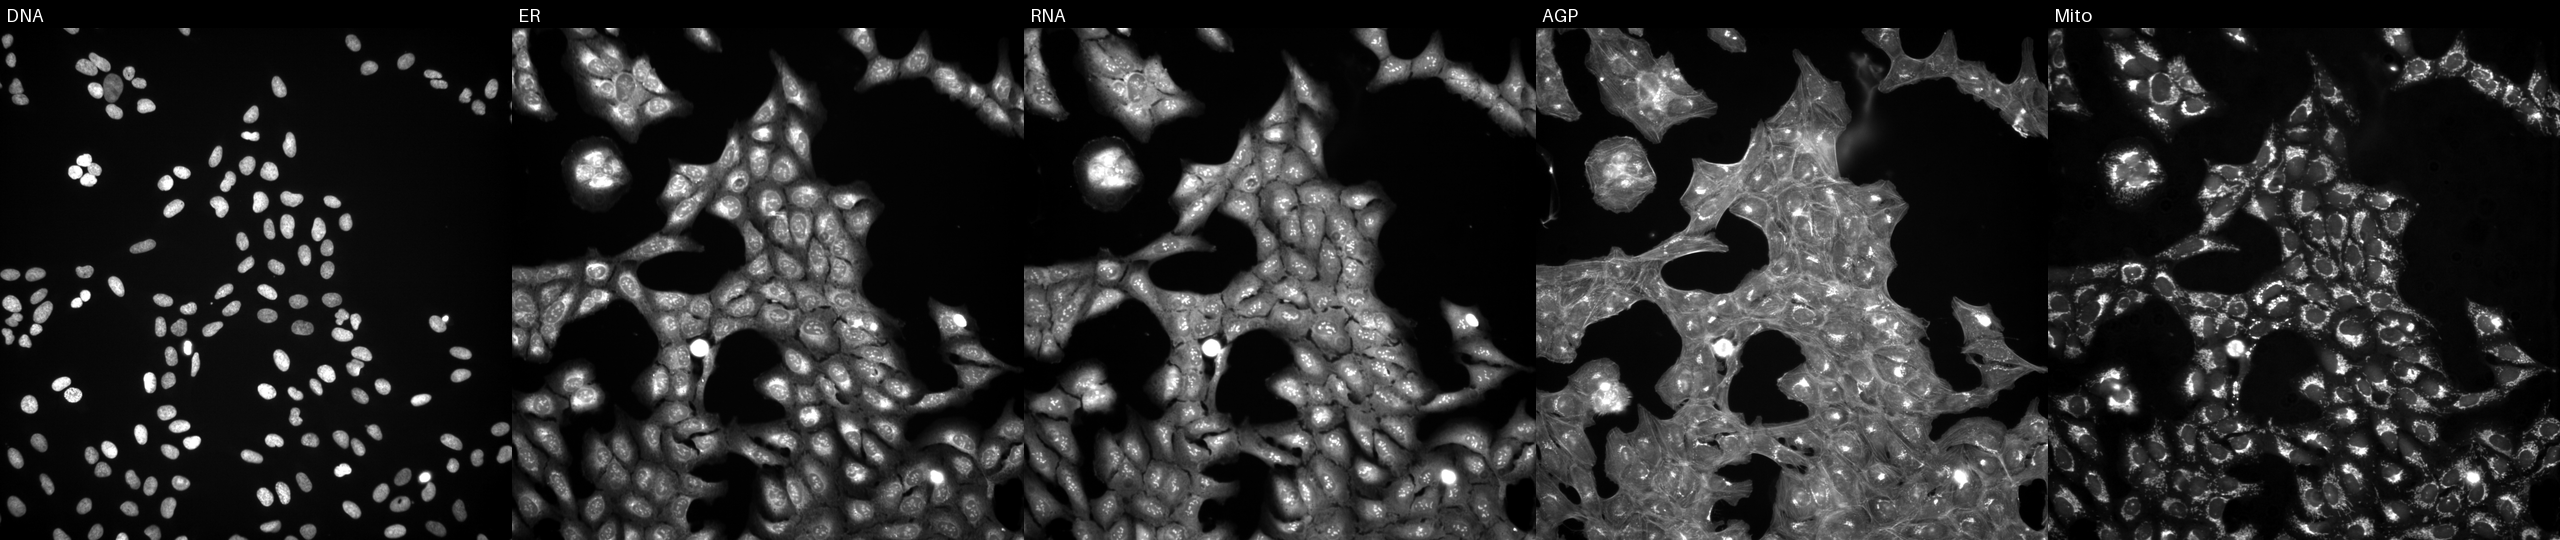
This image strip shows the five Cell Painting channels for a single field of U2OS cells exposed to a small-molecule compound (JUMP id JCP2022_045105). Channels (left→right): Hoechst 33342, concanavalin A, SYTO 14, phalloidin and WGA, MitoTracker. Source 3, plate JCPQC051, well O14.